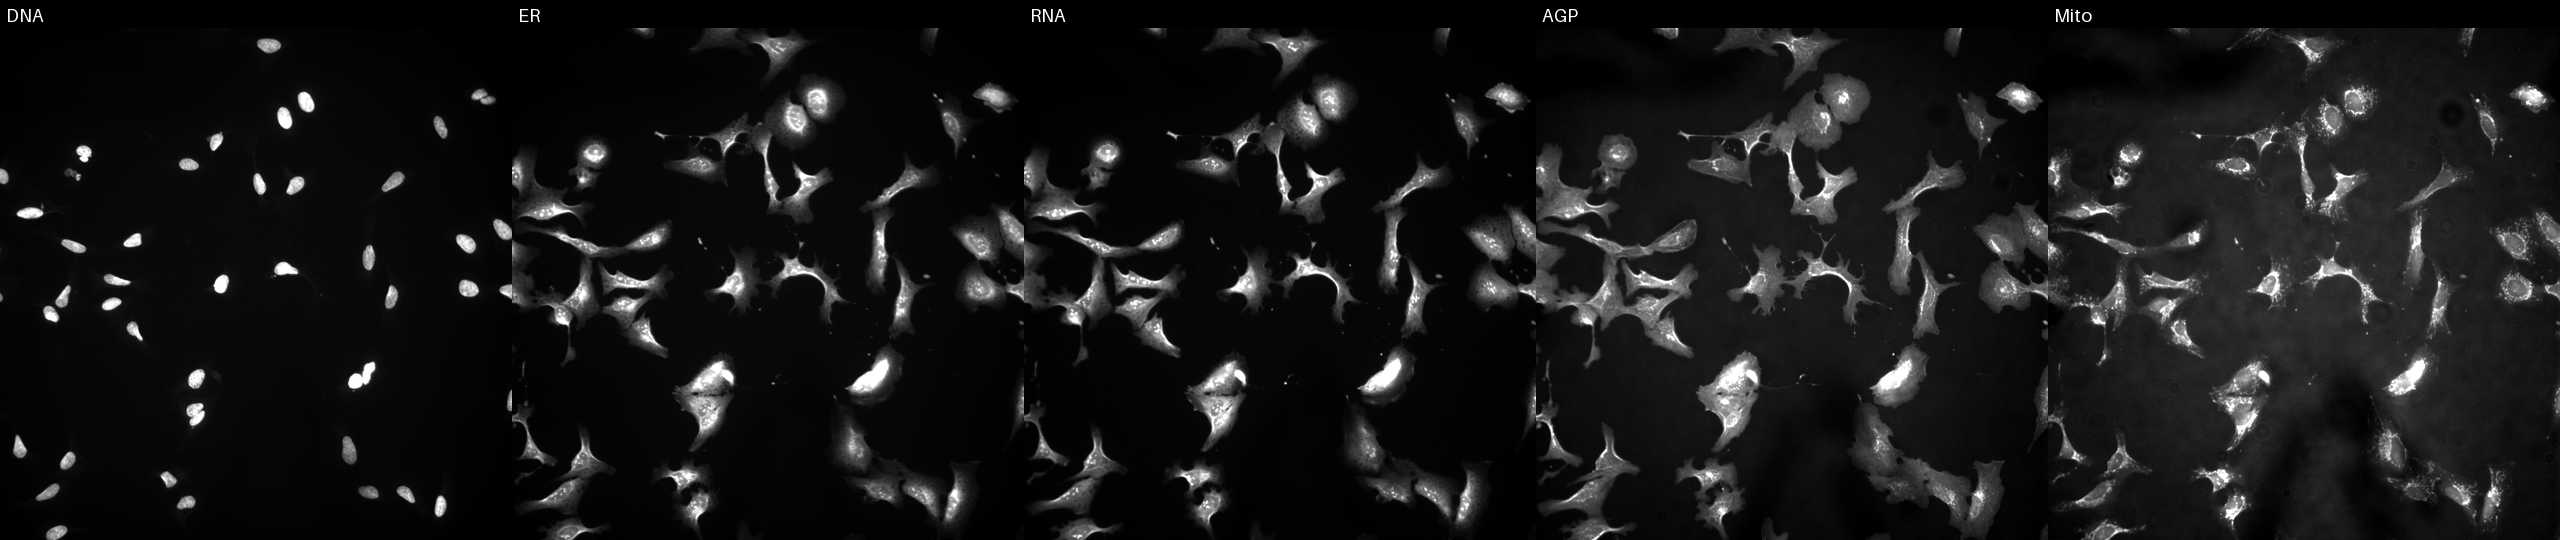
Five-channel Cell Painting image of U2OS cells with ZCCHC13 overexpressed (ORF) (JUMP id JCP2022_909404). The five panels, left to right, show Hoechst 33342, concanavalin A, SYTO 14, phalloidin and WGA, MitoTracker. Source 4, plate BR00121543, well H16.